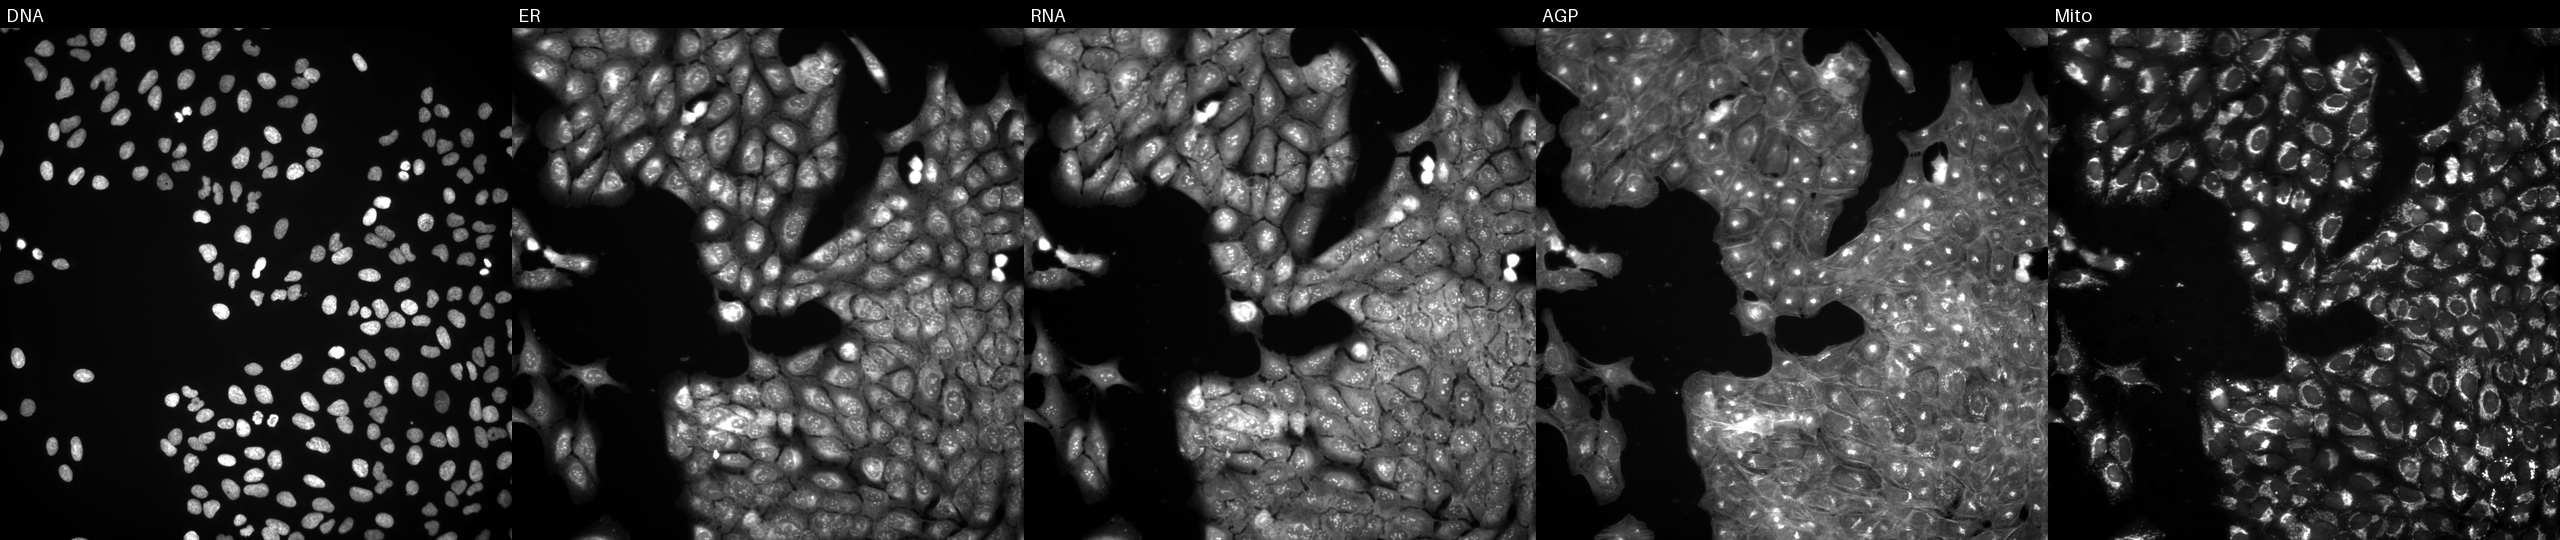
This image strip shows the five Cell Painting channels for a single field of U2OS cells exposed to a small-molecule compound (InChIKey BCZUAADEACICHN-UHFFFAOYSA-N). Channels (left→right): DNA (nuclei); ER (endoplasmic reticulum); RNA (nucleoli and cytoplasmic RNA); AGP (actin cytoskeleton, Golgi, and plasma membrane); Mito (mitochondria). Source 3, plate JCPQC052, well D12.